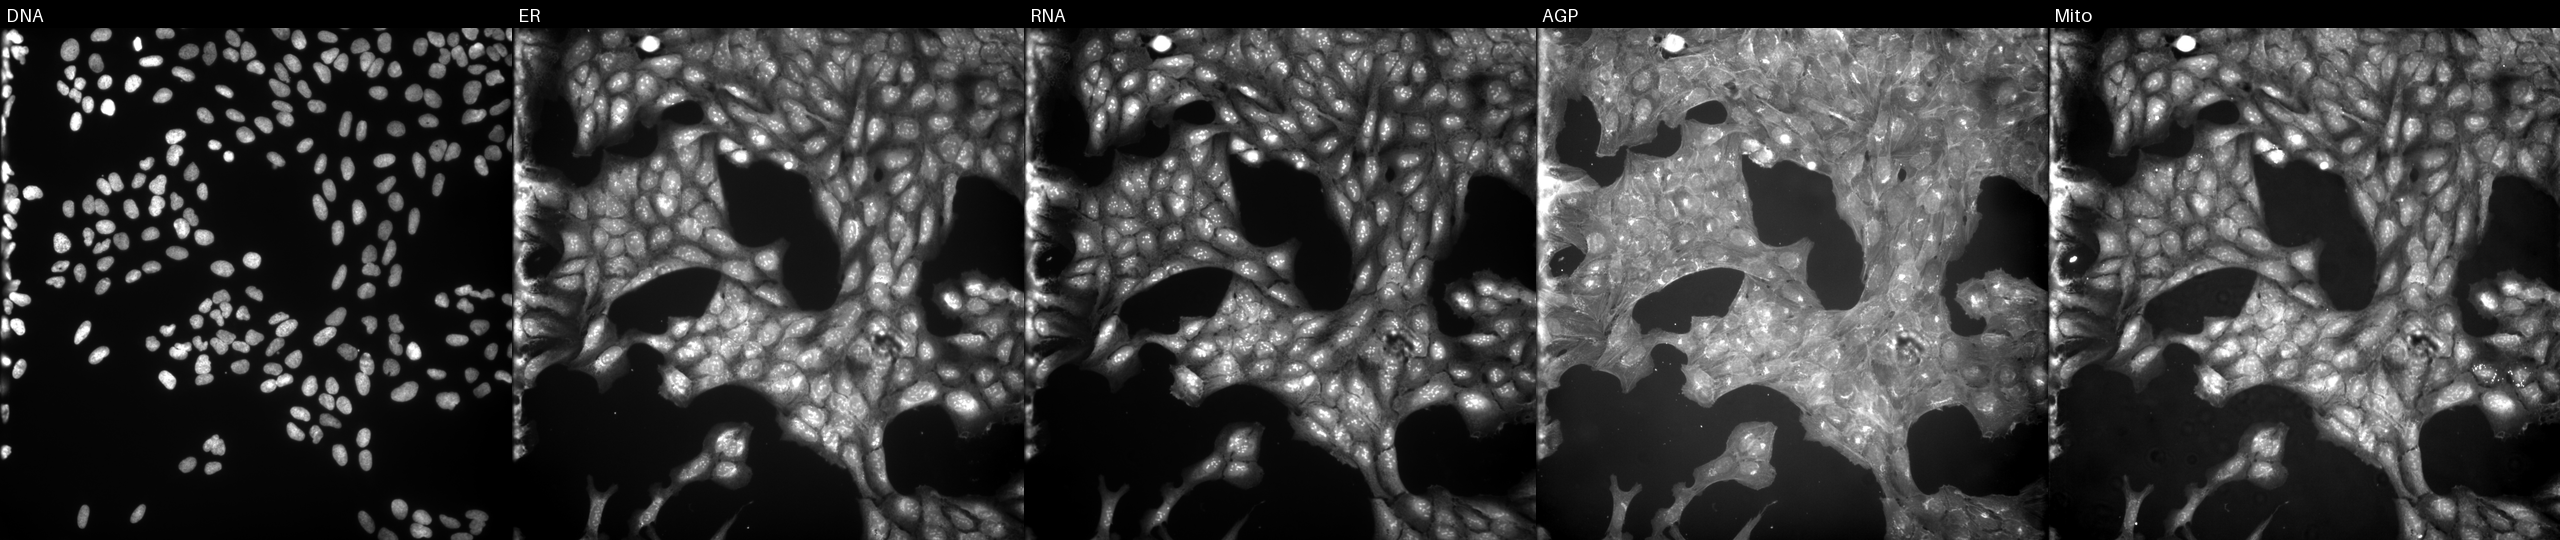
This image strip shows the five Cell Painting channels for a single field of U2OS cells treated with dexamethasone (positive-control compound). From left to right: DNA (nuclei); ER (endoplasmic reticulum); RNA (nucleoli and cytoplasmic RNA); AGP (actin cytoskeleton, Golgi, and plasma membrane); Mito (mitochondria).